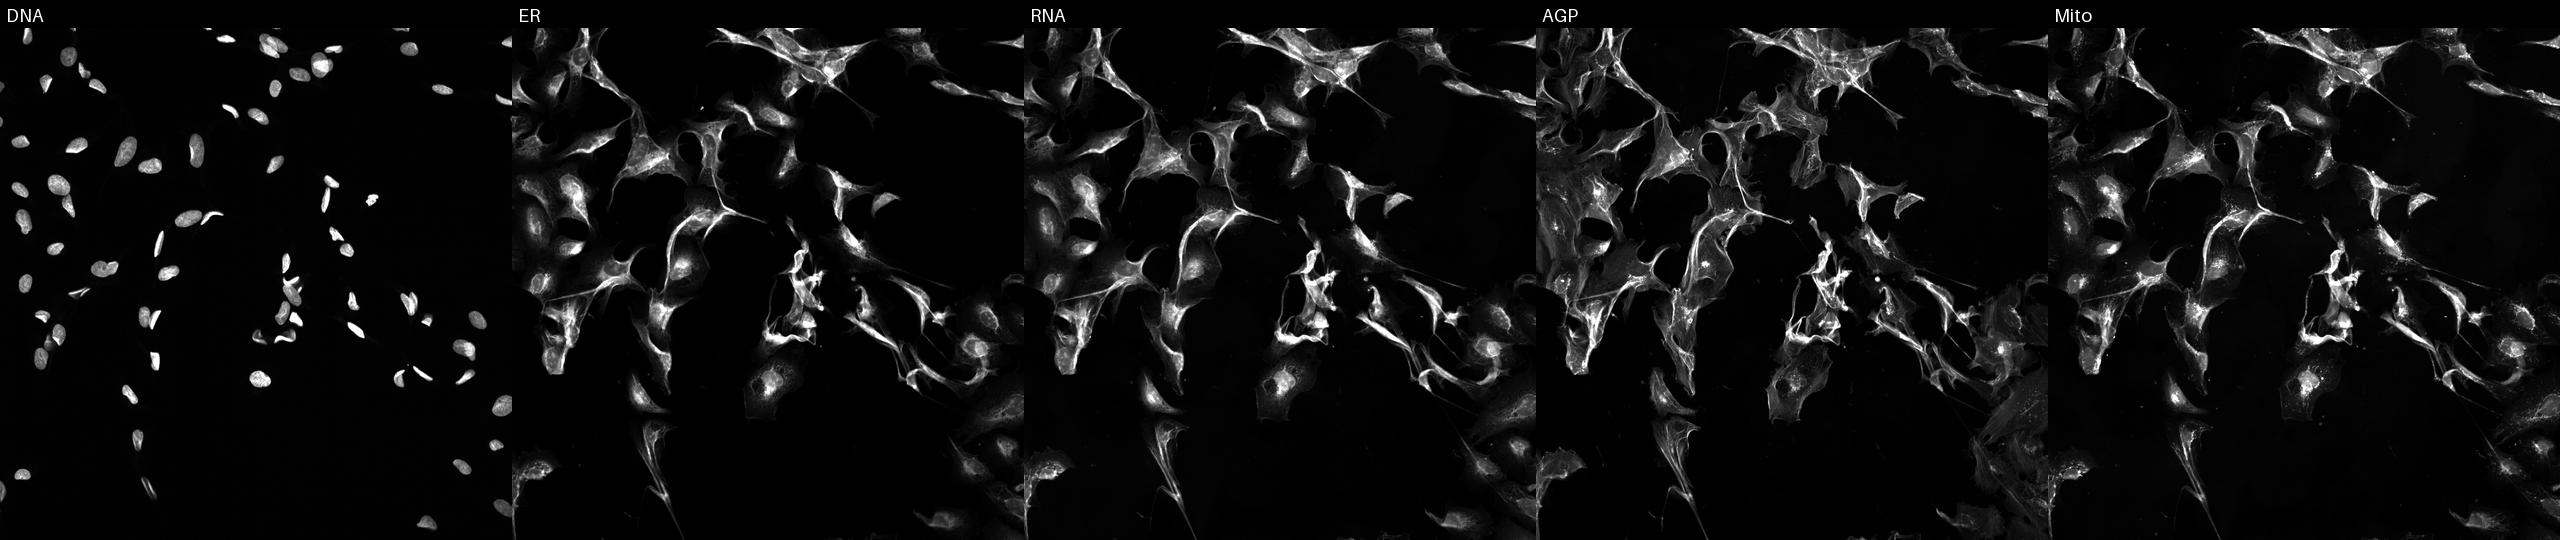
This image strip shows the five Cell Painting channels for a single field of U2OS cells exposed to a small-molecule compound (InChIKey QNRODODTMXCRKU-UHFFFAOYSA-N) (JUMP id JCP2022_074702). The five panels, left to right, show DNA, ER, RNA, AGP, and Mito.